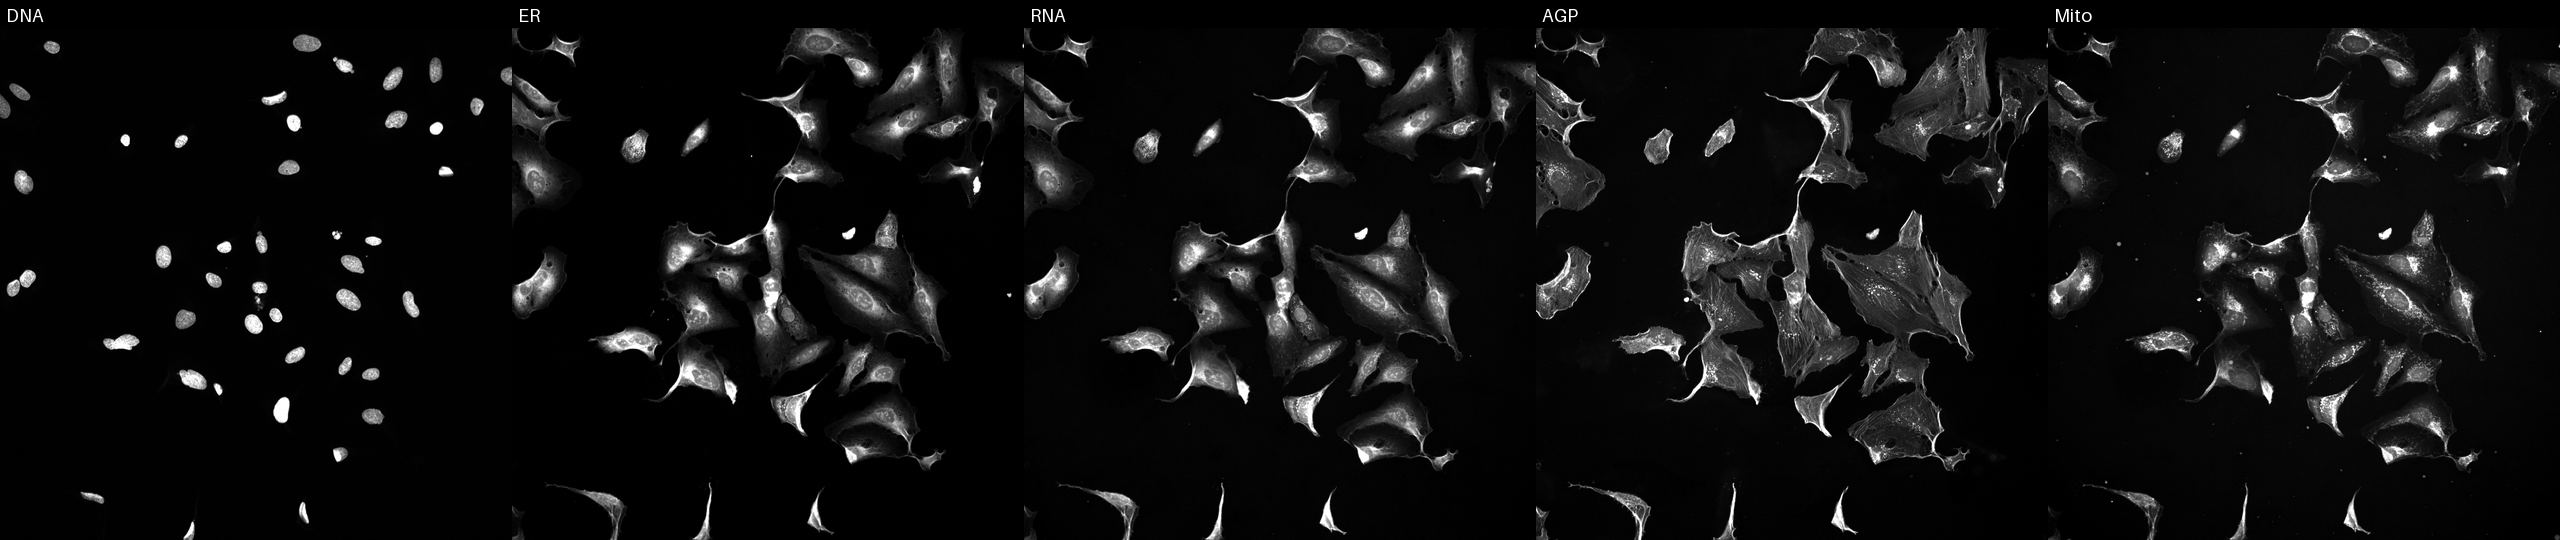
JUMP Cell Painting — TARGET2 plate. U2OS cells exposed to a small-molecule compound (InChIKey HUXYBQXJVXOMKX-UHFFFAOYSA-N) (JUMP id JCP2022_032771). The five panels, left to right, show DNA, ER, RNA, AGP, and Mito.